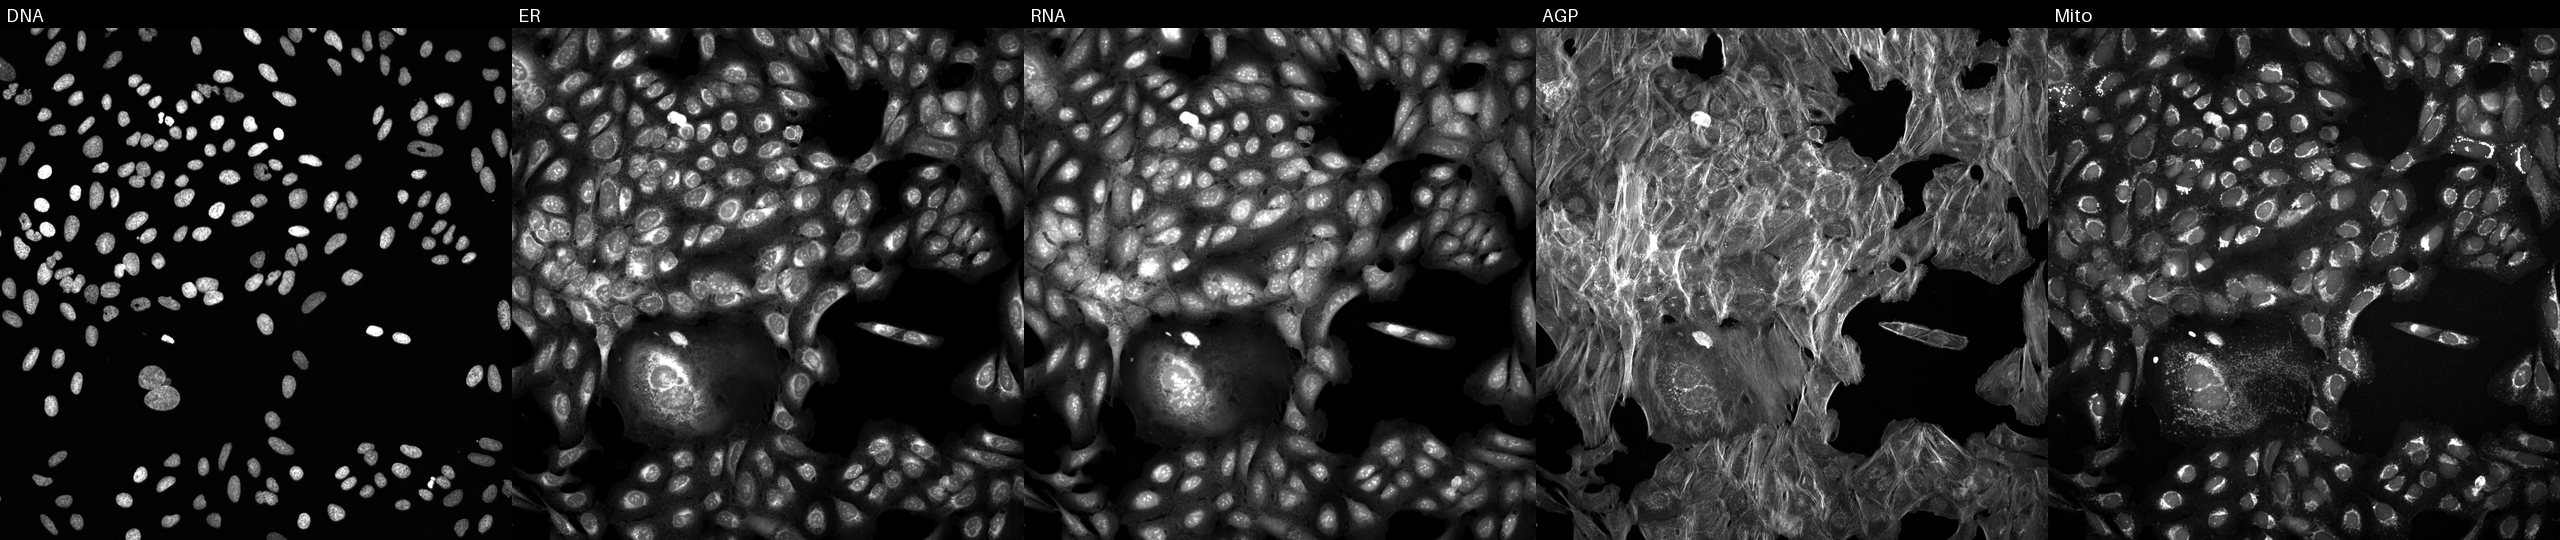
High-content fluorescence microscopy (Cell Painting). Cell line: U2OS. Perturbation: perturbed with a small-molecule compound (InChIKey IBIYDTIPEONRFH-UHFFFAOYSA-N) (JUMP id JCP2022_033993). The five panels, left to right, show DNA (nuclei); ER (endoplasmic reticulum); RNA (nucleoli and cytoplasmic RNA); AGP (actin cytoskeleton, Golgi, and plasma membrane); Mito (mitochondria). Source 6, plate 110000293082, well J20.